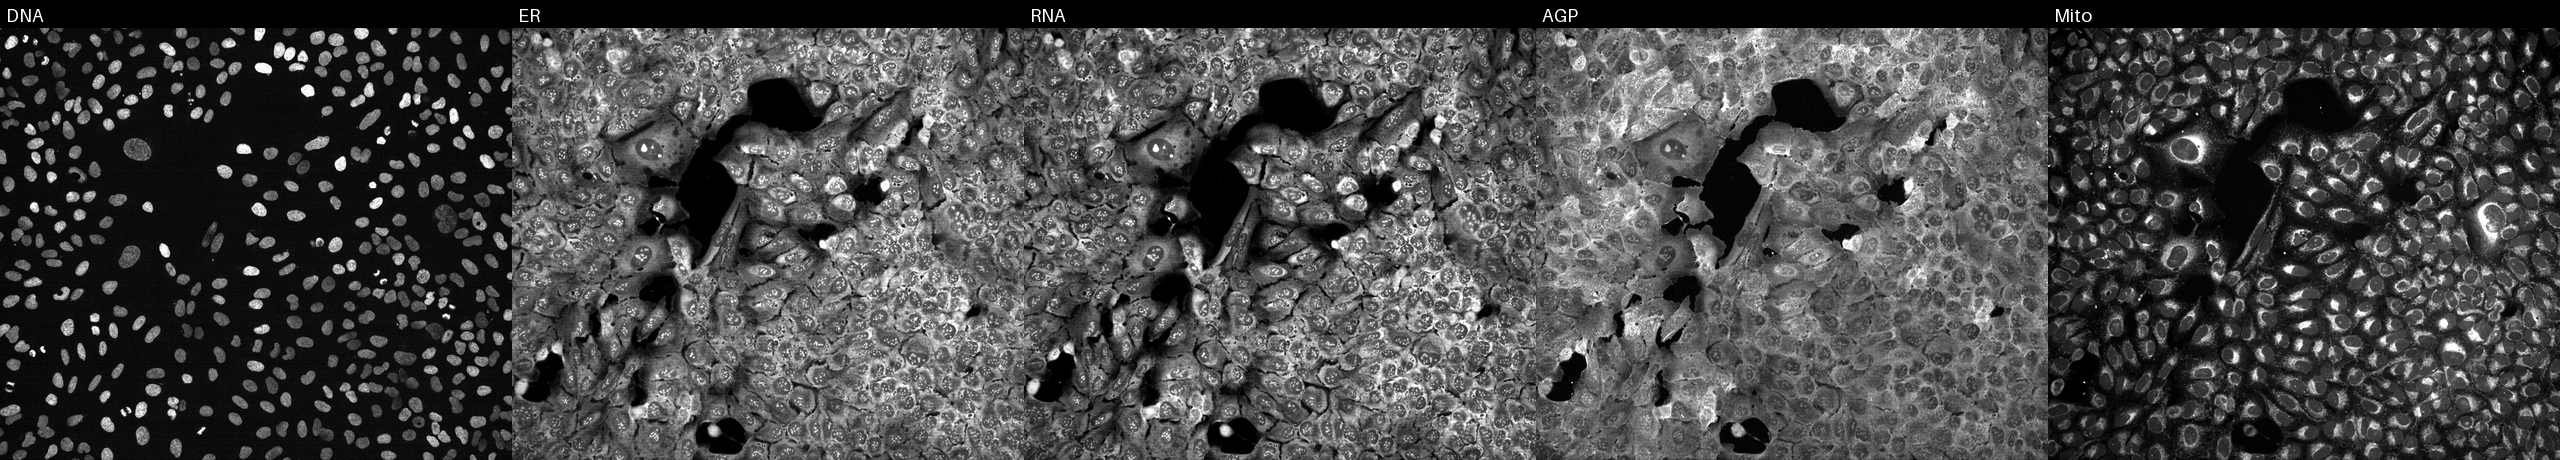
From left to right: DNA, ER, RNA, AGP, and Mito. U2OS osteosarcoma cells CRISPR-edited to disrupt CD28. Cell Painting assay, JUMP-CP dataset.